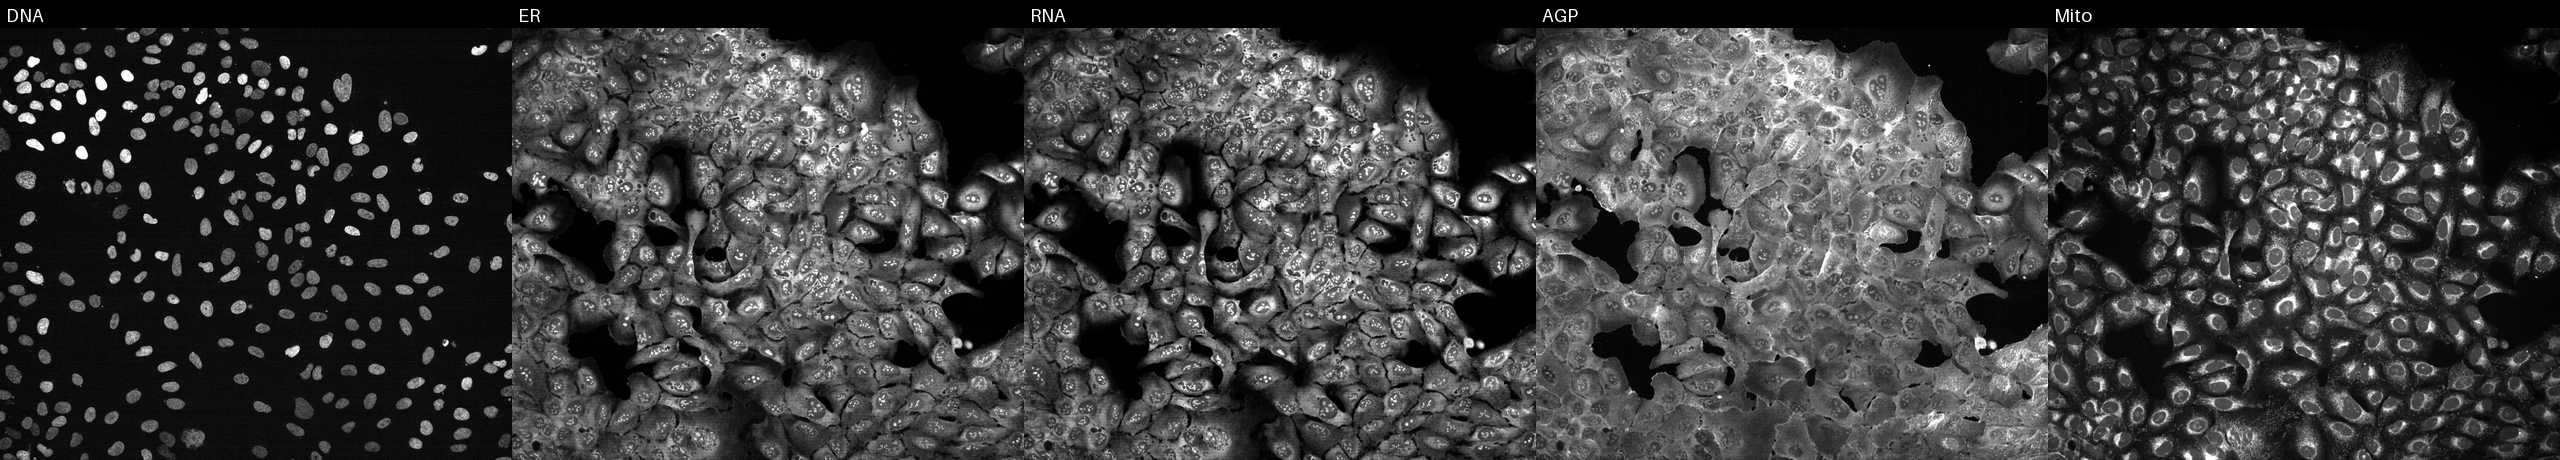
JUMP Cell Painting — CRISPR plate. U2OS cells following CRISPR knockout of GDAP1. From left to right: DNA, ER, RNA, AGP, and Mito. Source 13, plate CP-CC9-R3-02, well A18.